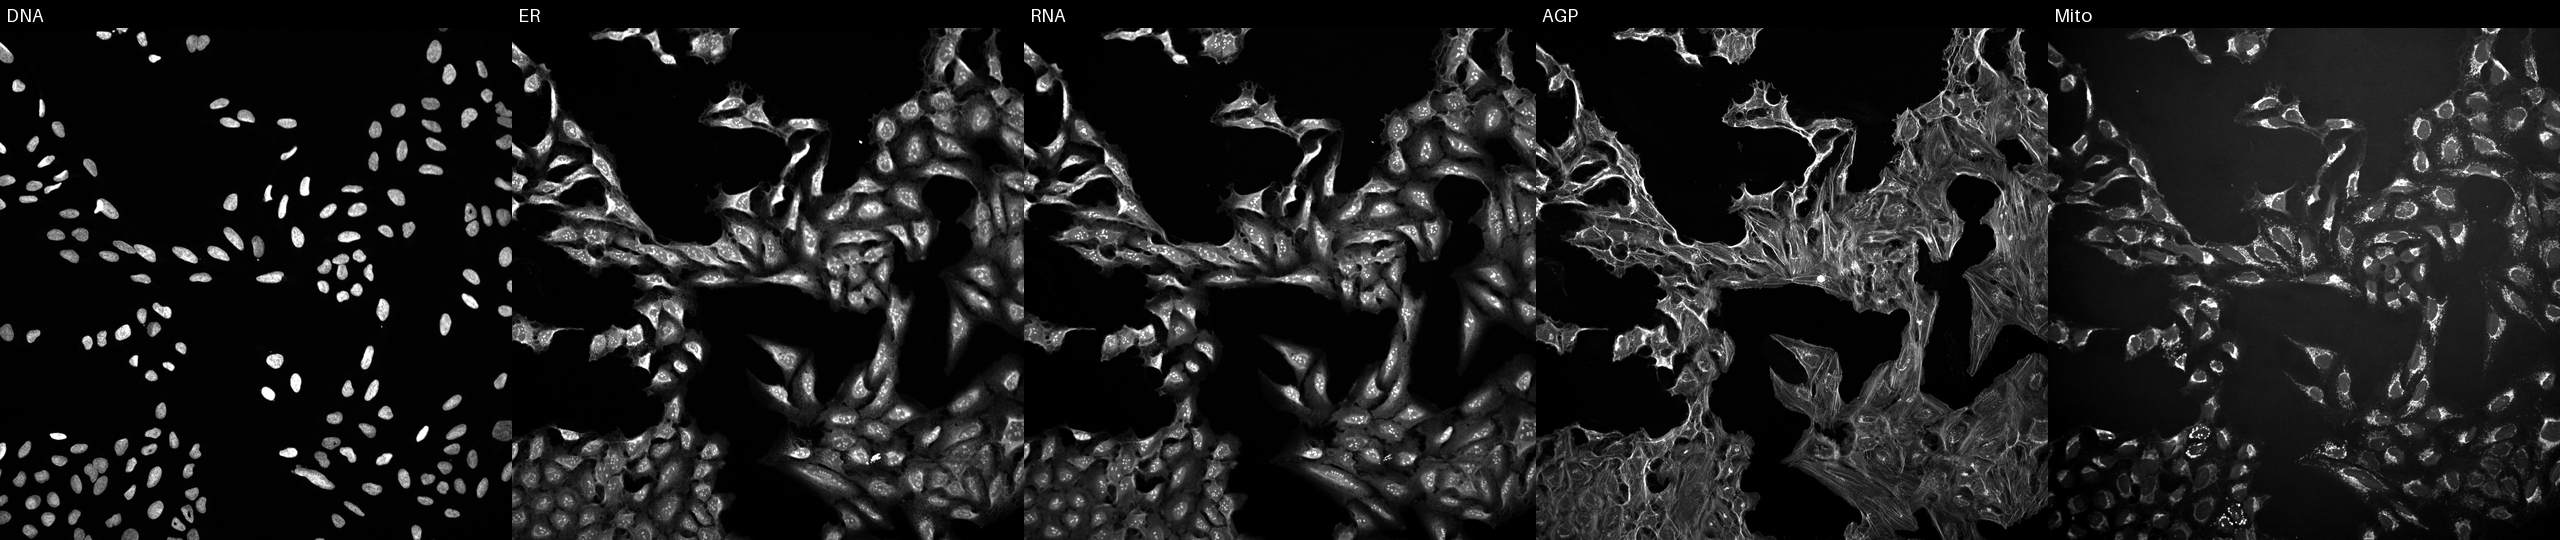
High-content fluorescence microscopy (Cell Painting). Cell line: U2OS. Perturbation: exposed to a small-molecule compound (InChIKey PZBPKYOVPCNPJY-UHFFFAOYSA-N) (JUMP id JCP2022_071910). From left to right: Hoechst 33342, concanavalin A, SYTO 14, phalloidin and WGA, MitoTracker. Source 10, plate Dest210726-160150, well J10.